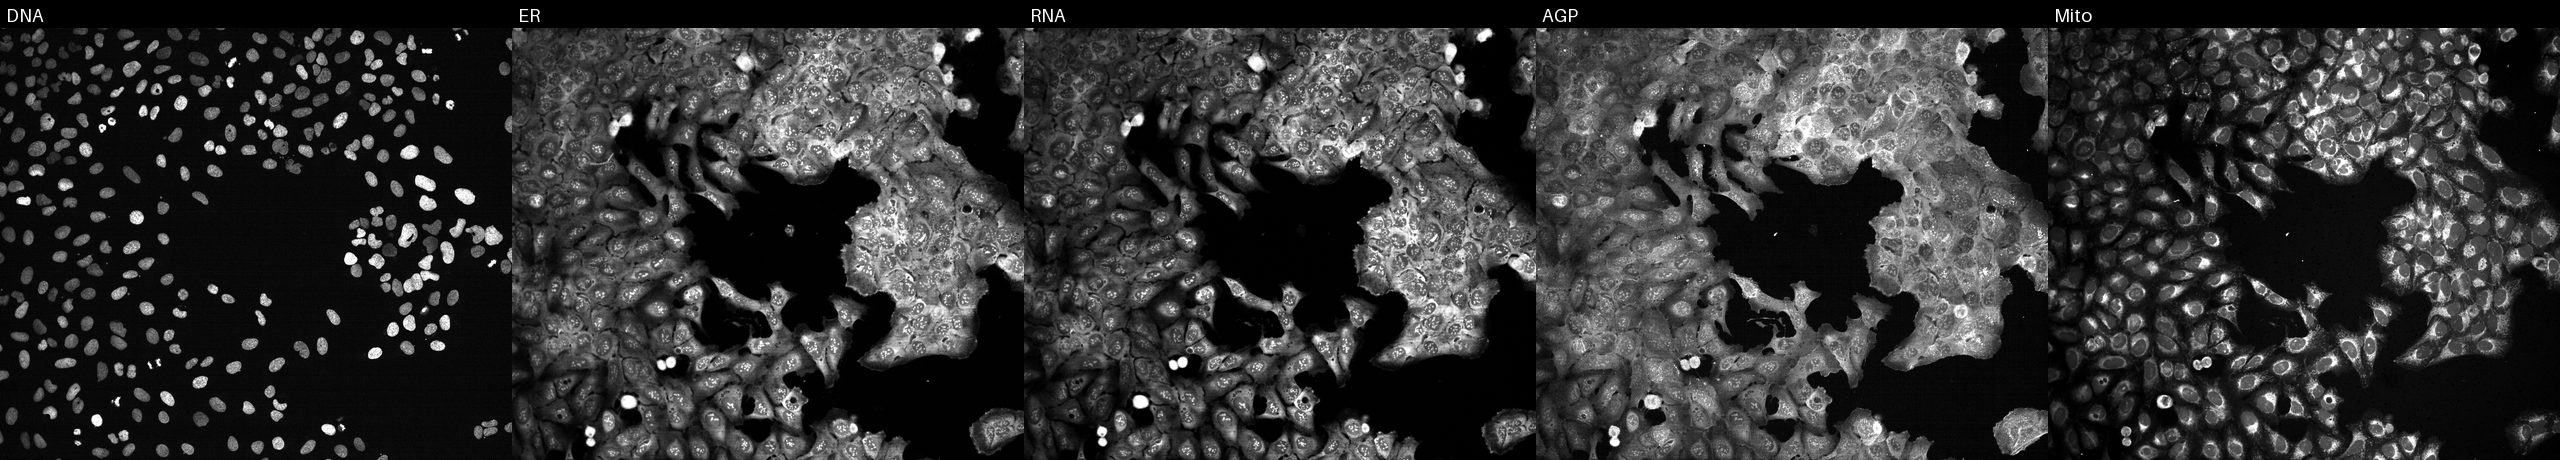
Five-channel Cell Painting image of U2OS cells with DNASE1L3 knocked out by CRISPR. Panels show, left to right, DNA, ER, RNA, AGP, and Mito. Source 13, plate CP-CC9-R3-02, well H18.